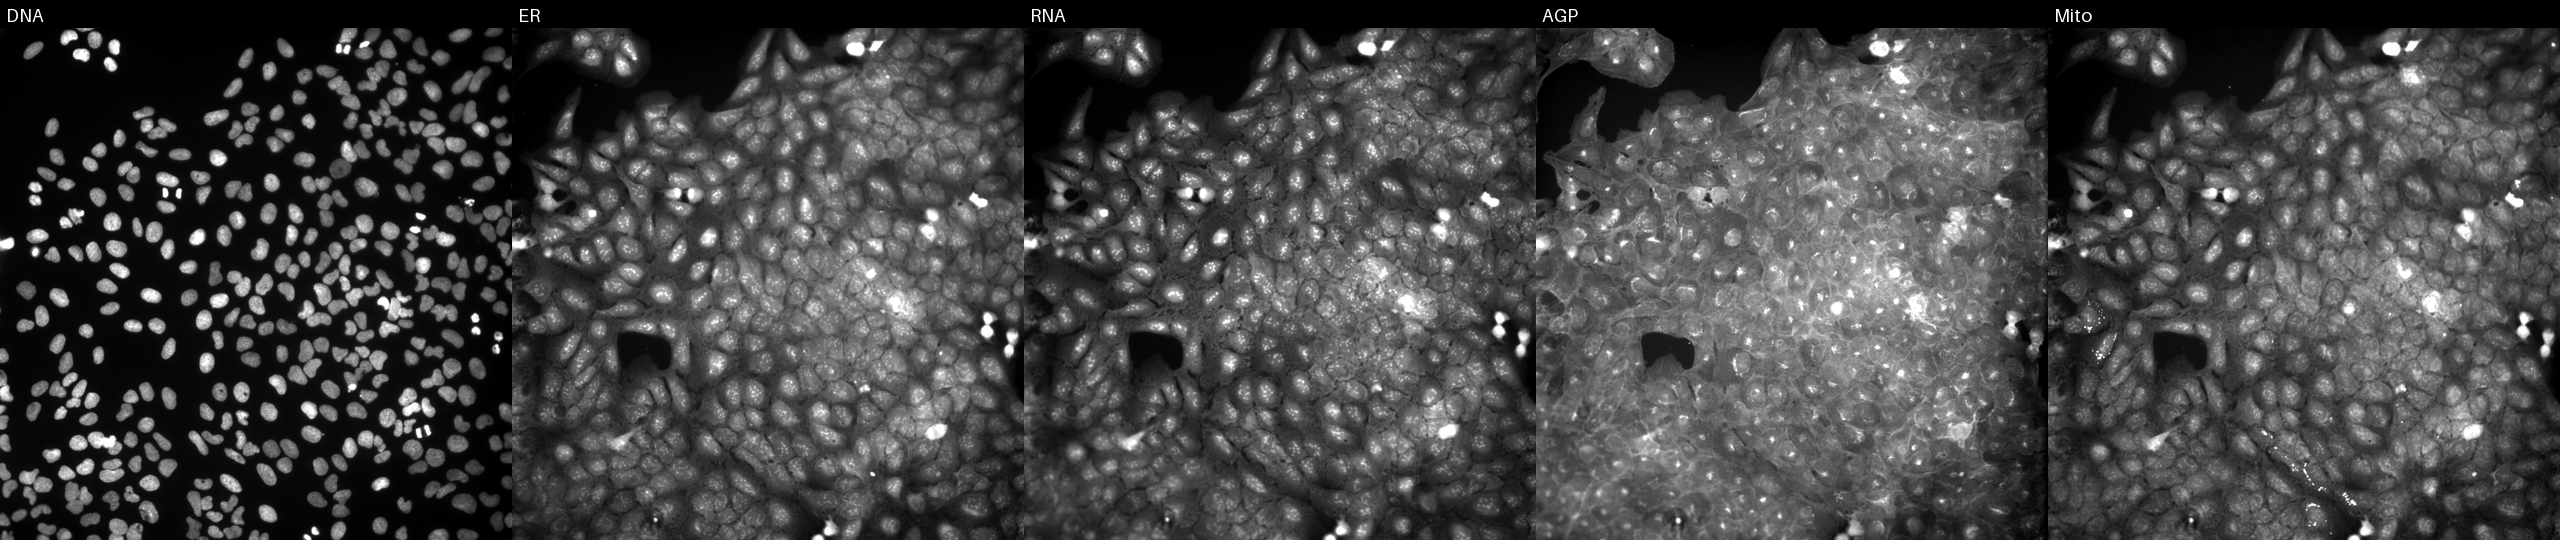
U2OS cells, Cell Painting assay, exposed to a small-molecule compound (InChIKey DJNUOPNMJSYQLW-UHFFFAOYSA-N) (JUMP id JCP2022_016315). Panels show, left to right, Hoechst 33342, concanavalin A, SYTO 14, phalloidin and WGA, MitoTracker. Each panel is percentile-stretched 16-bit fluorescence.